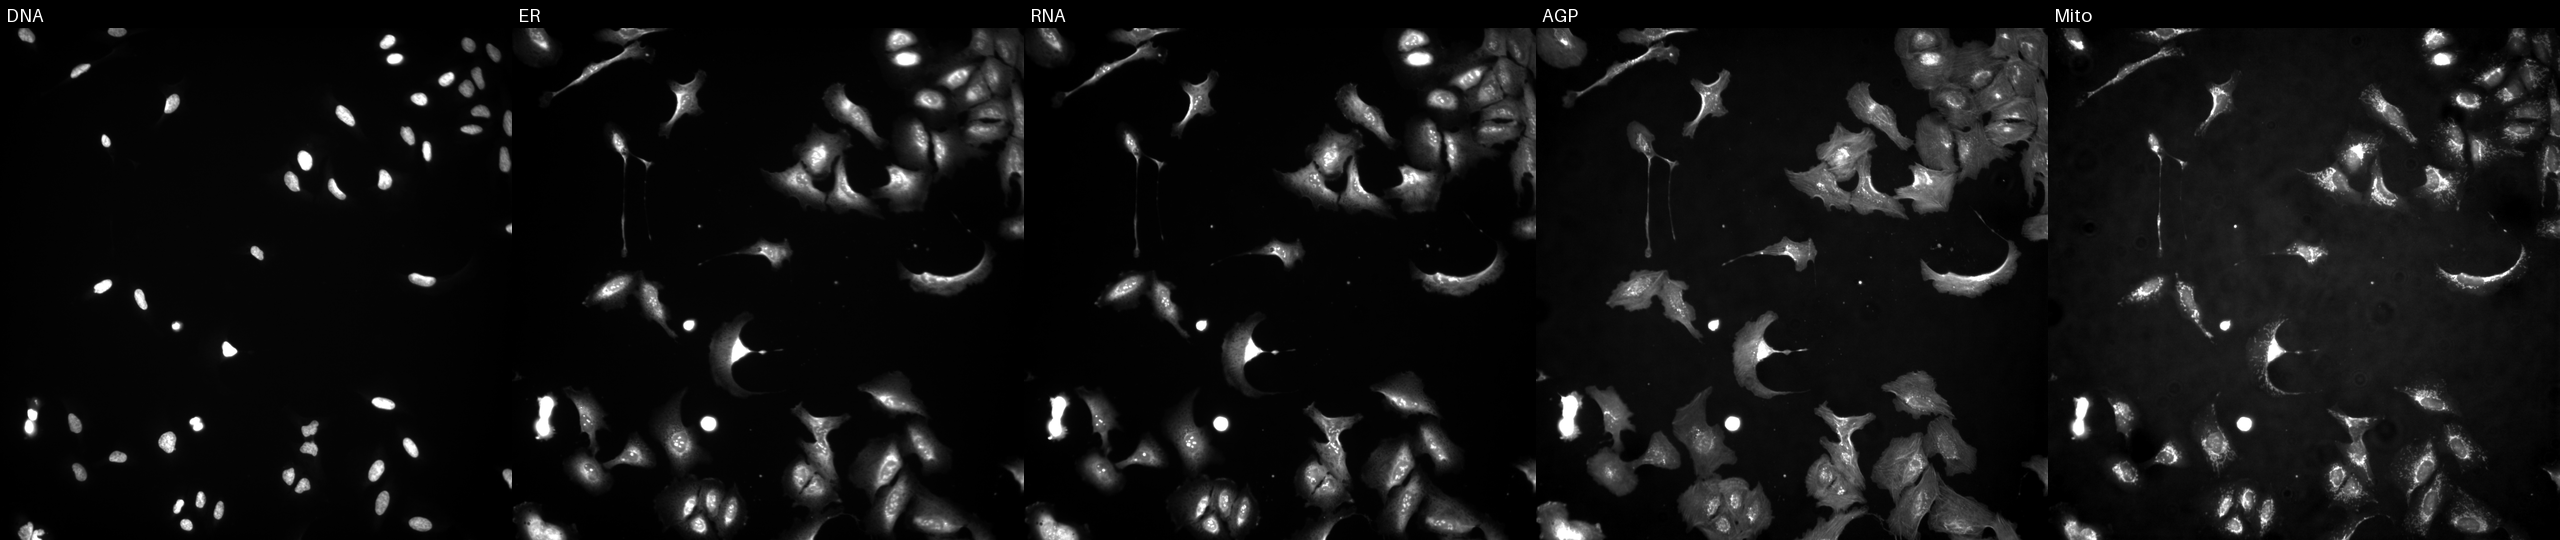
This image strip shows the five Cell Painting channels for a single field of U2OS cells overexpressing POM121 via ORF transduction. From left to right: Hoechst 33342, concanavalin A, SYTO 14, phalloidin and WGA, MitoTracker. Source 4, plate BR00124784, well I21.